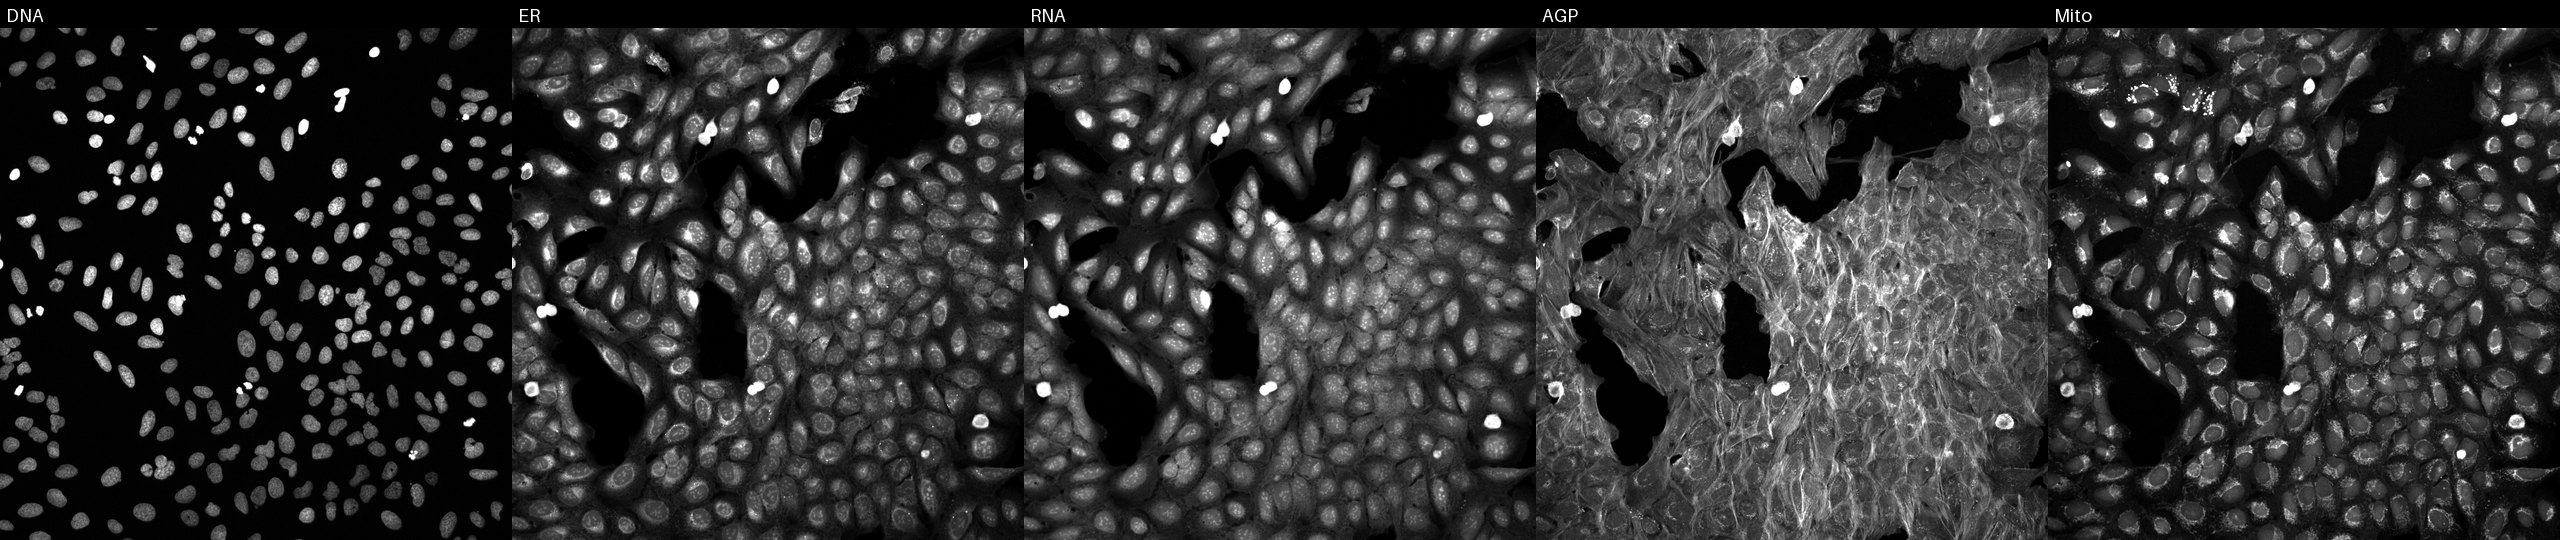
JUMP Cell Painting — TARGET2 plate. U2OS cells treated with a small-molecule compound (InChIKey QWJOPXDAQCDRRM-UHFFFAOYSA-N) (JUMP id JCP2022_076300). Panels show, left to right, DNA (nuclei); ER (endoplasmic reticulum); RNA (nucleoli and cytoplasmic RNA); AGP (actin cytoskeleton, Golgi, and plasma membrane); Mito (mitochondria). Source 6, plate 110000294901, well M16.